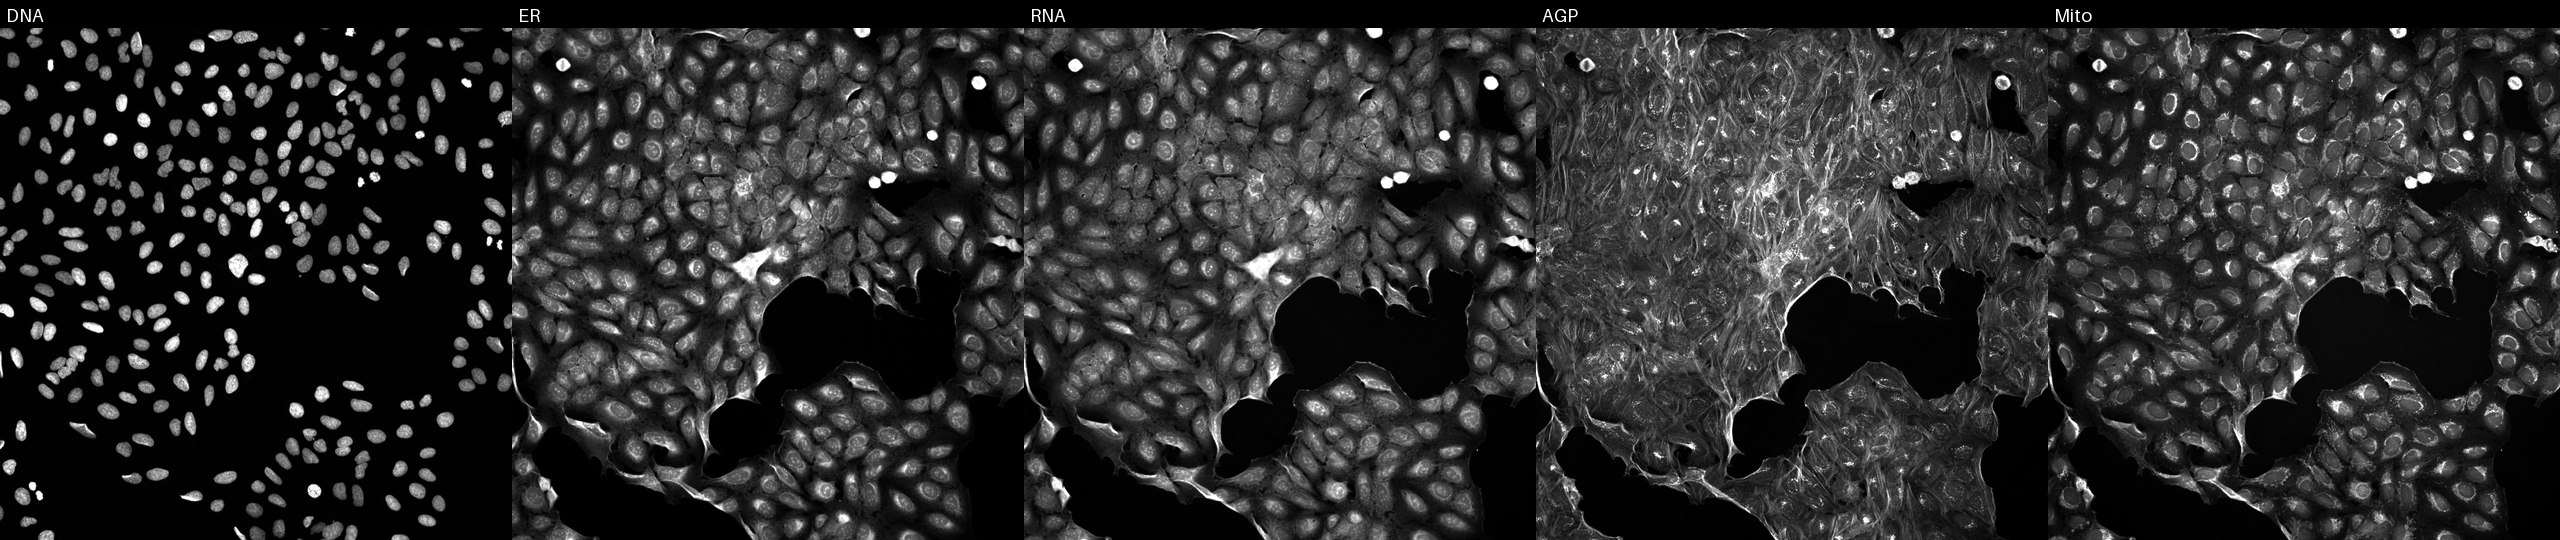
High-content fluorescence microscopy (Cell Painting). Cell line: U2OS. Perturbation: exposed to a small-molecule compound (JUMP id JCP2022_083099). The five panels, left to right, show DNA, ER, RNA, AGP, and Mito.